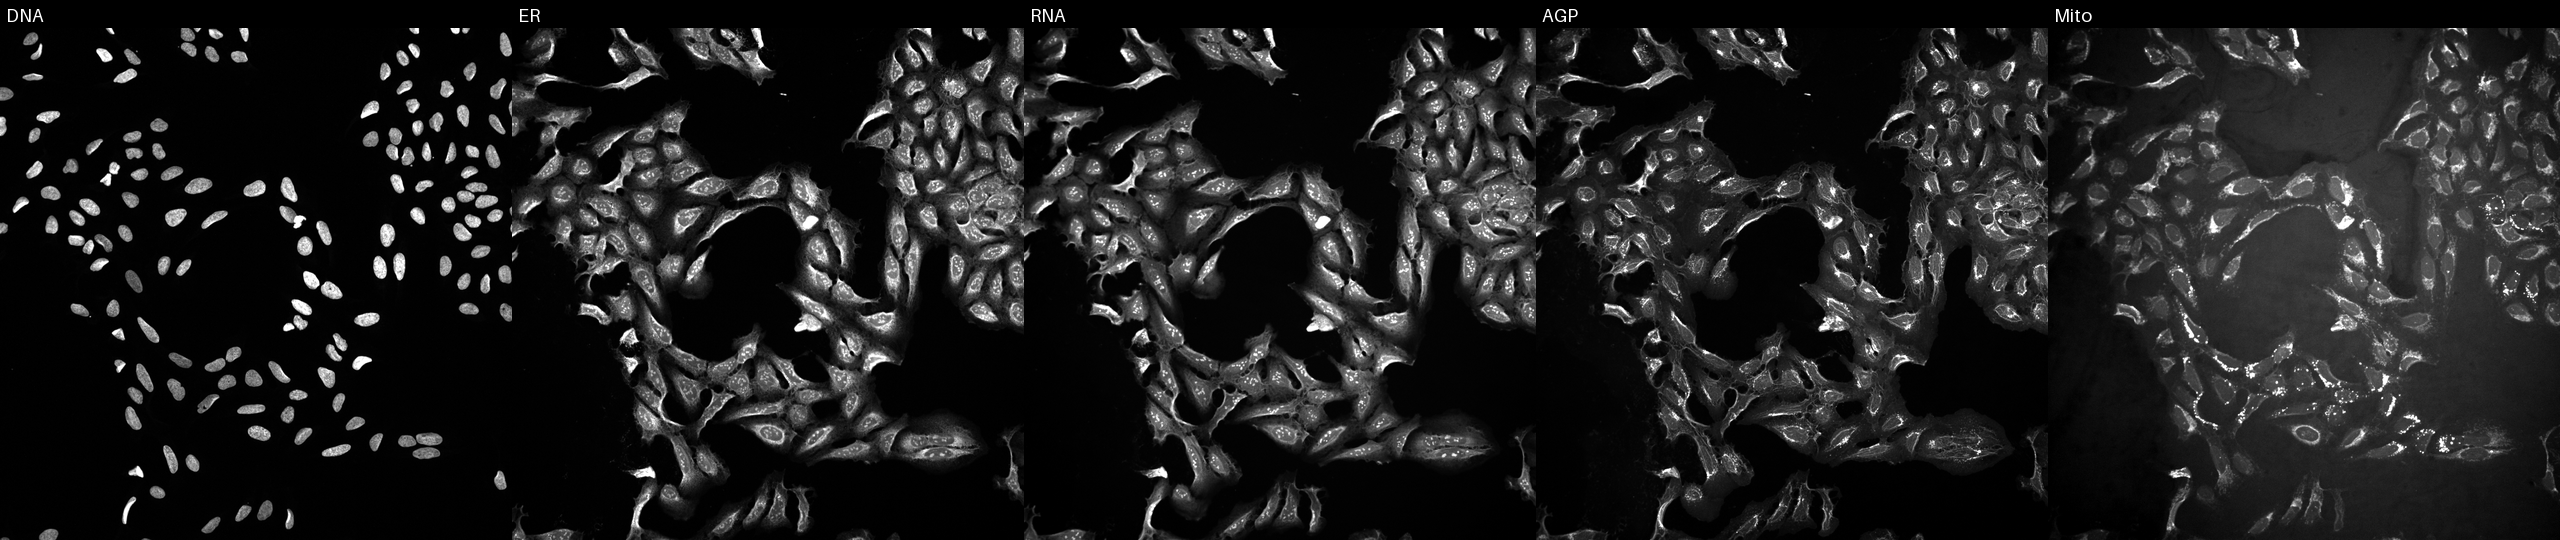
Channels (left→right): DNA, ER, RNA, AGP, and Mito. U2OS osteosarcoma cells treated with a small-molecule compound. Cell Painting assay, JUMP-CP dataset.